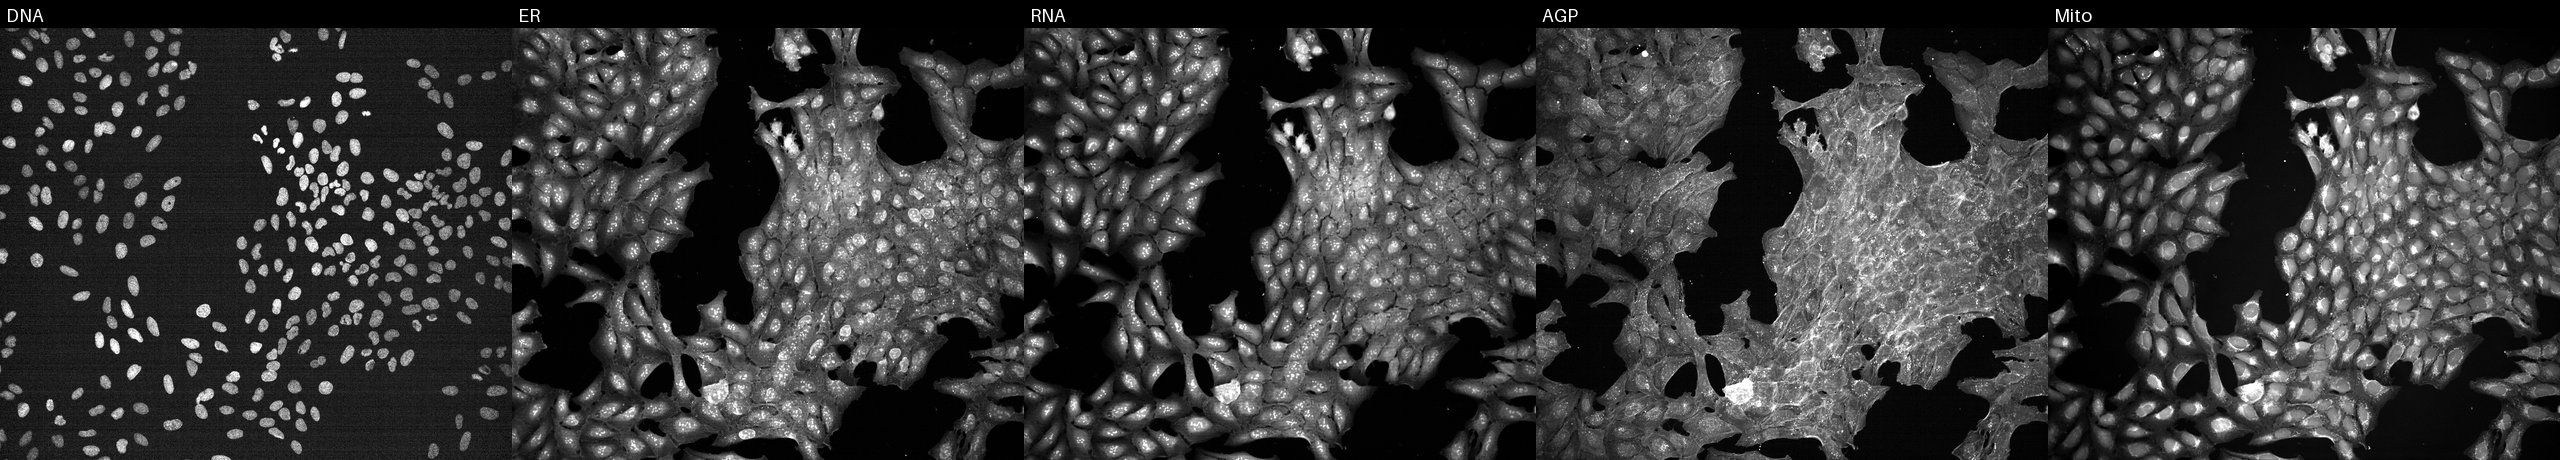
JUMP Cell Painting — TARGET2 plate. U2OS cells exposed to DMSO alone as a negative control (JUMP id JCP2022_033924). The five panels, left to right, show DNA (nuclei); ER (endoplasmic reticulum); RNA (nucleoli and cytoplasmic RNA); AGP (actin cytoskeleton, Golgi, and plasma membrane); Mito (mitochondria).